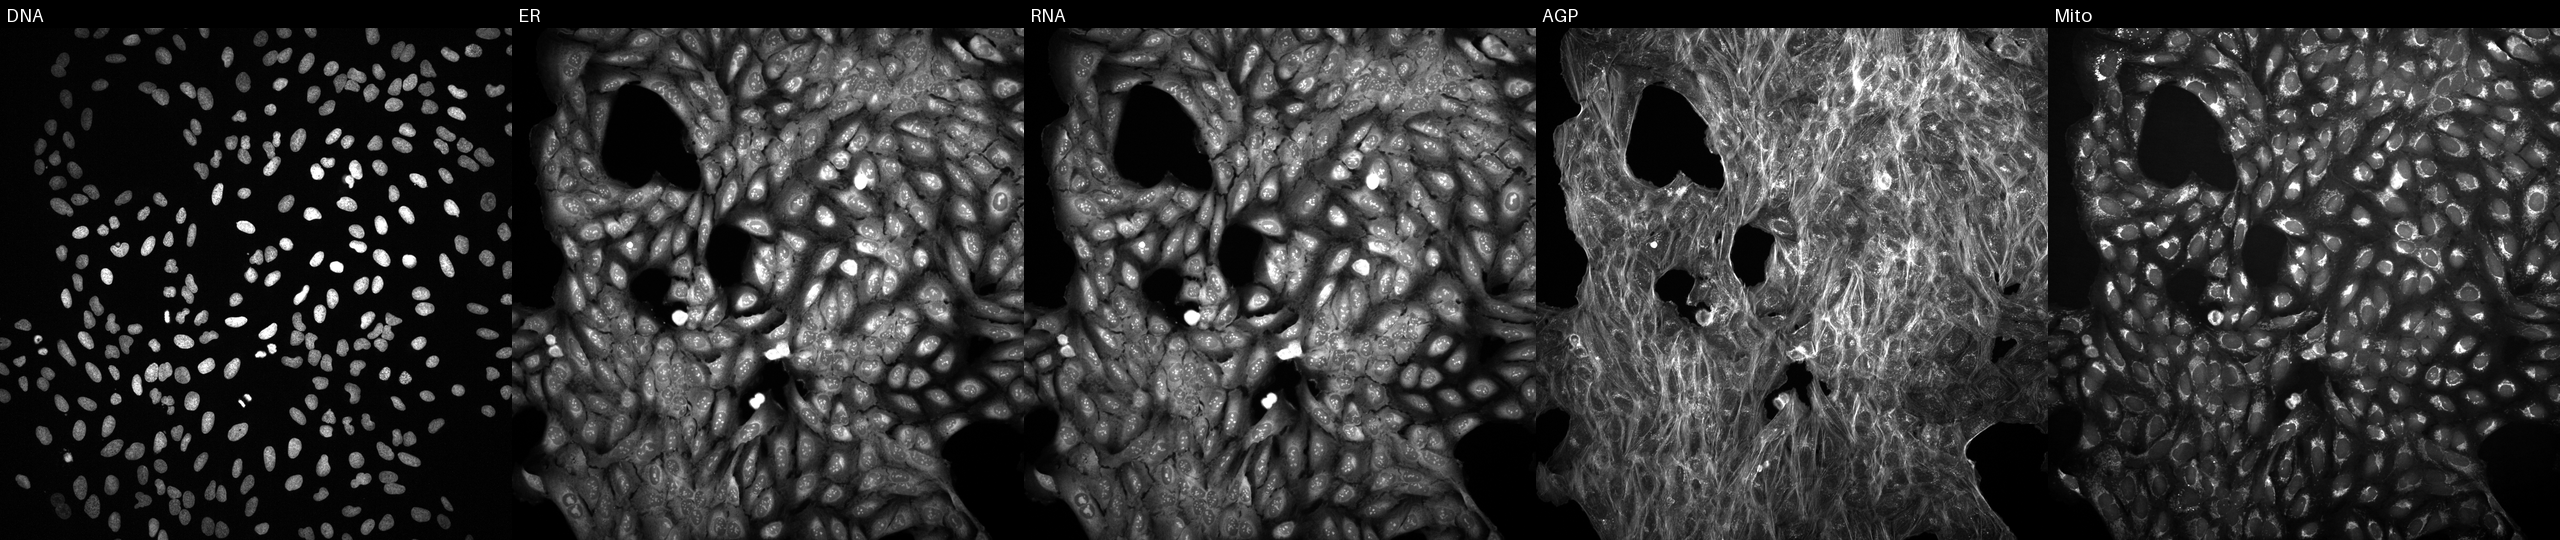
Five-channel Cell Painting image of U2OS cells exposed to a small-molecule compound (InChIKey NGTDJJKTGRNNAU-UHFFFAOYSA-N) (JUMP id JCP2022_058889). Panels show, left to right, DNA (nuclei); ER (endoplasmic reticulum); RNA (nucleoli and cytoplasmic RNA); AGP (actin cytoskeleton, Golgi, and plasma membrane); Mito (mitochondria).